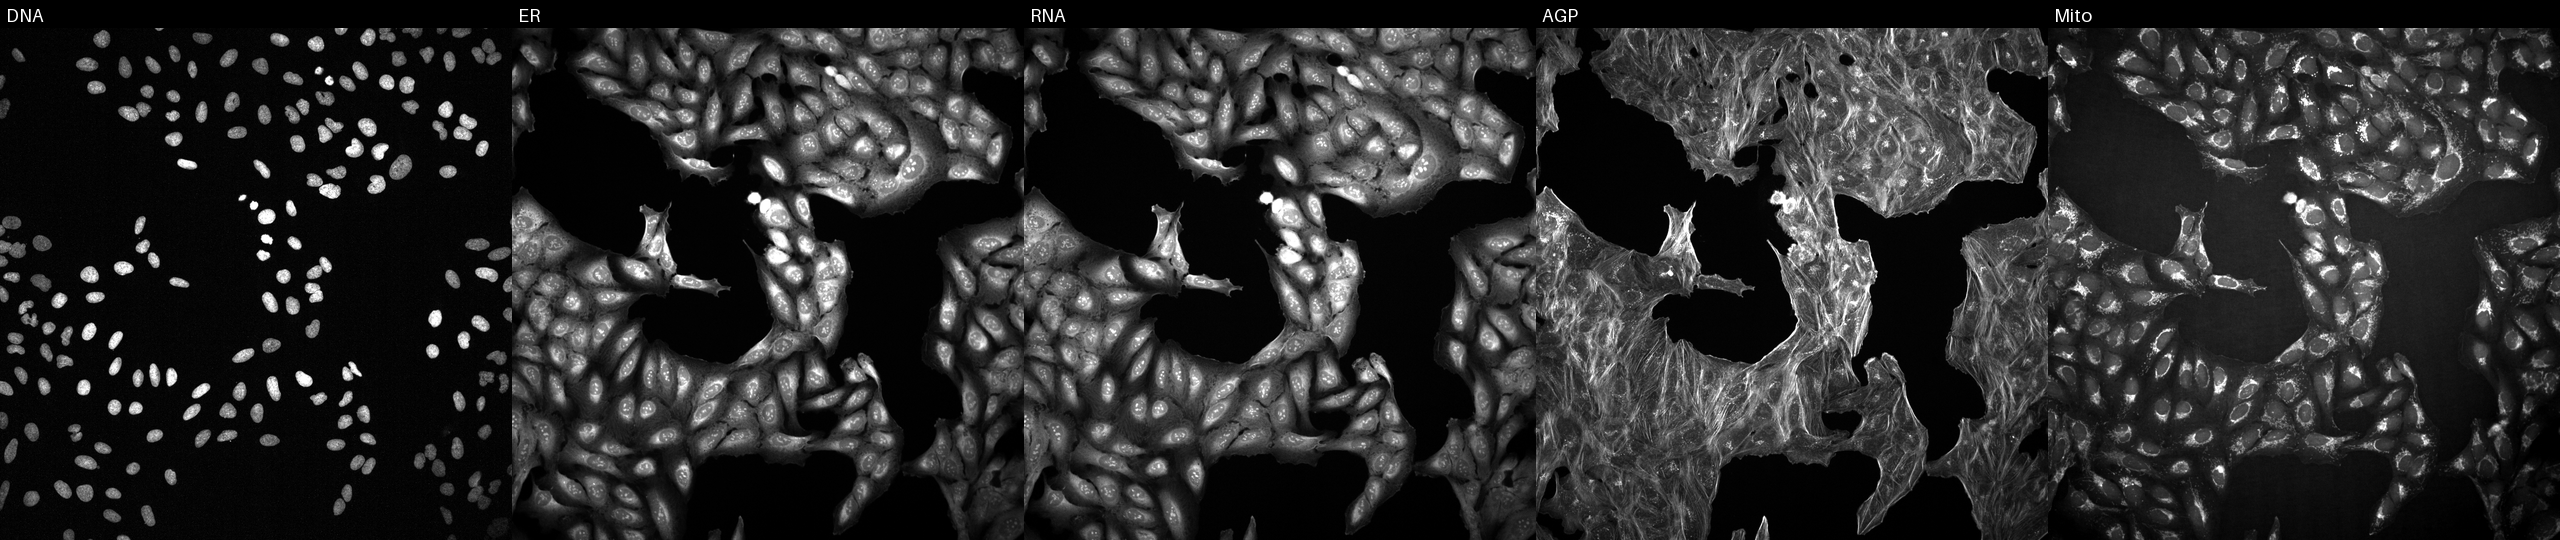
U2OS cells, Cell Painting assay, exposed to DMSO alone as a negative control. Channels (left→right): Hoechst 33342, concanavalin A, SYTO 14, phalloidin and WGA, MitoTracker. Each panel is percentile-stretched 16-bit fluorescence. Source 2, plate 1053601756, well I23.